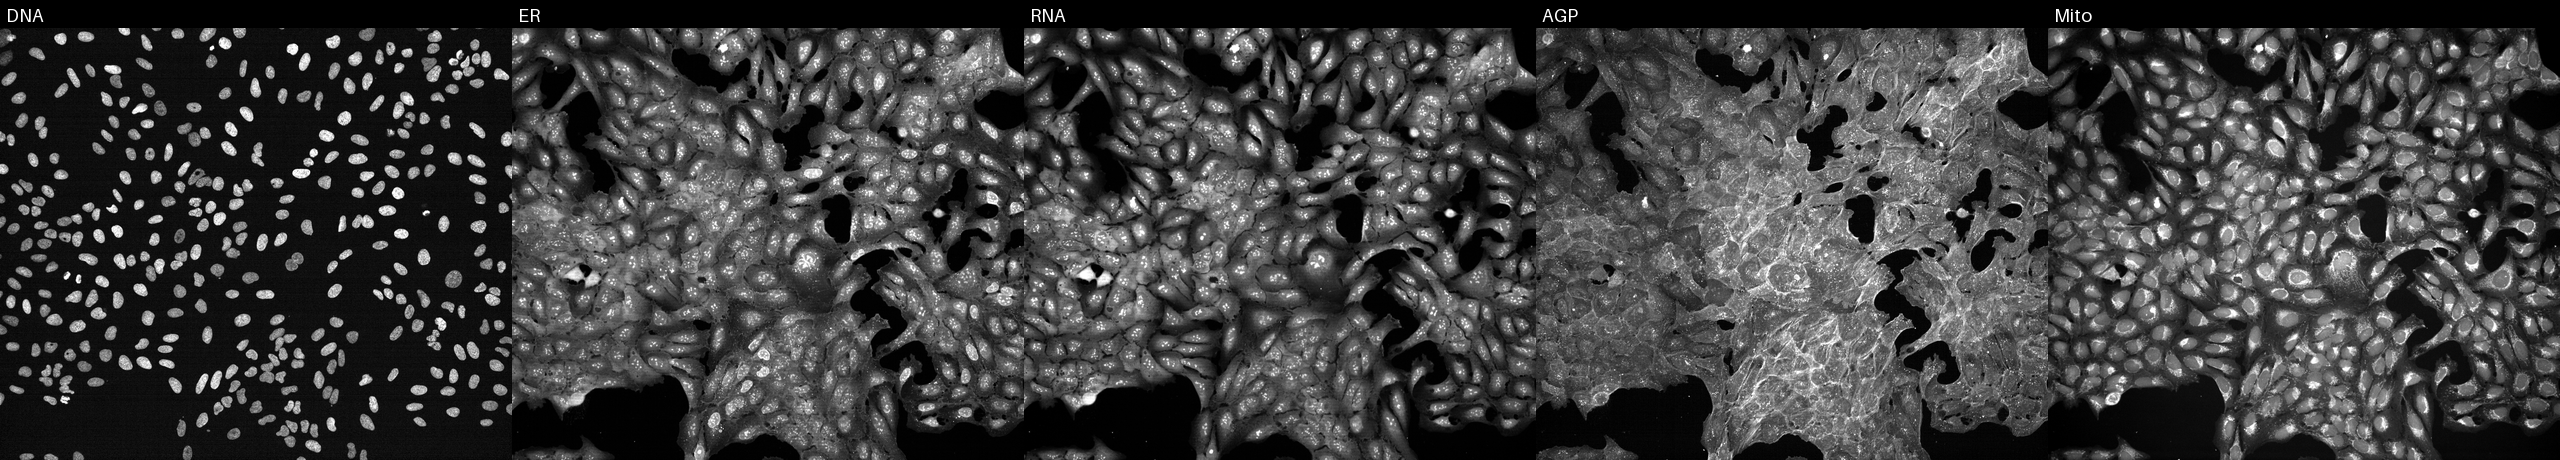
JUMP Cell Painting — TARGET2 plate. U2OS cells perturbed with a small-molecule compound (InChIKey NGTDJJKTGRNNAU-UHFFFAOYSA-N) [SMILES: OC(Cc1ccncc1)C(Cl)(Cl)Cl] (JUMP id JCP2022_058889). From left to right: DNA, ER, RNA, AGP, and Mito.